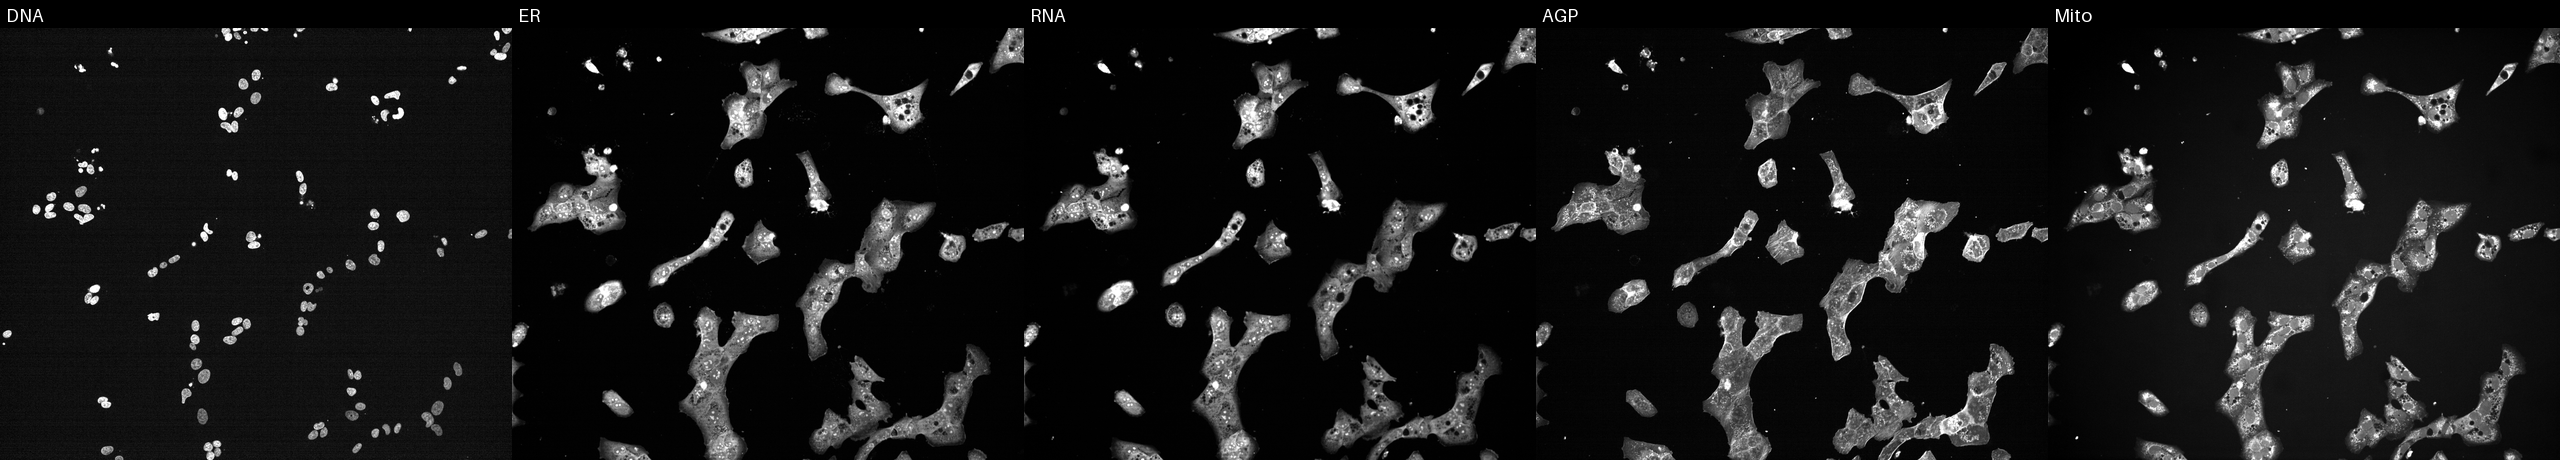
High-content fluorescence microscopy (Cell Painting). Cell line: U2OS. Perturbation: perturbed with a small-molecule compound. Panels show, left to right, DNA, ER, RNA, AGP, and Mito.